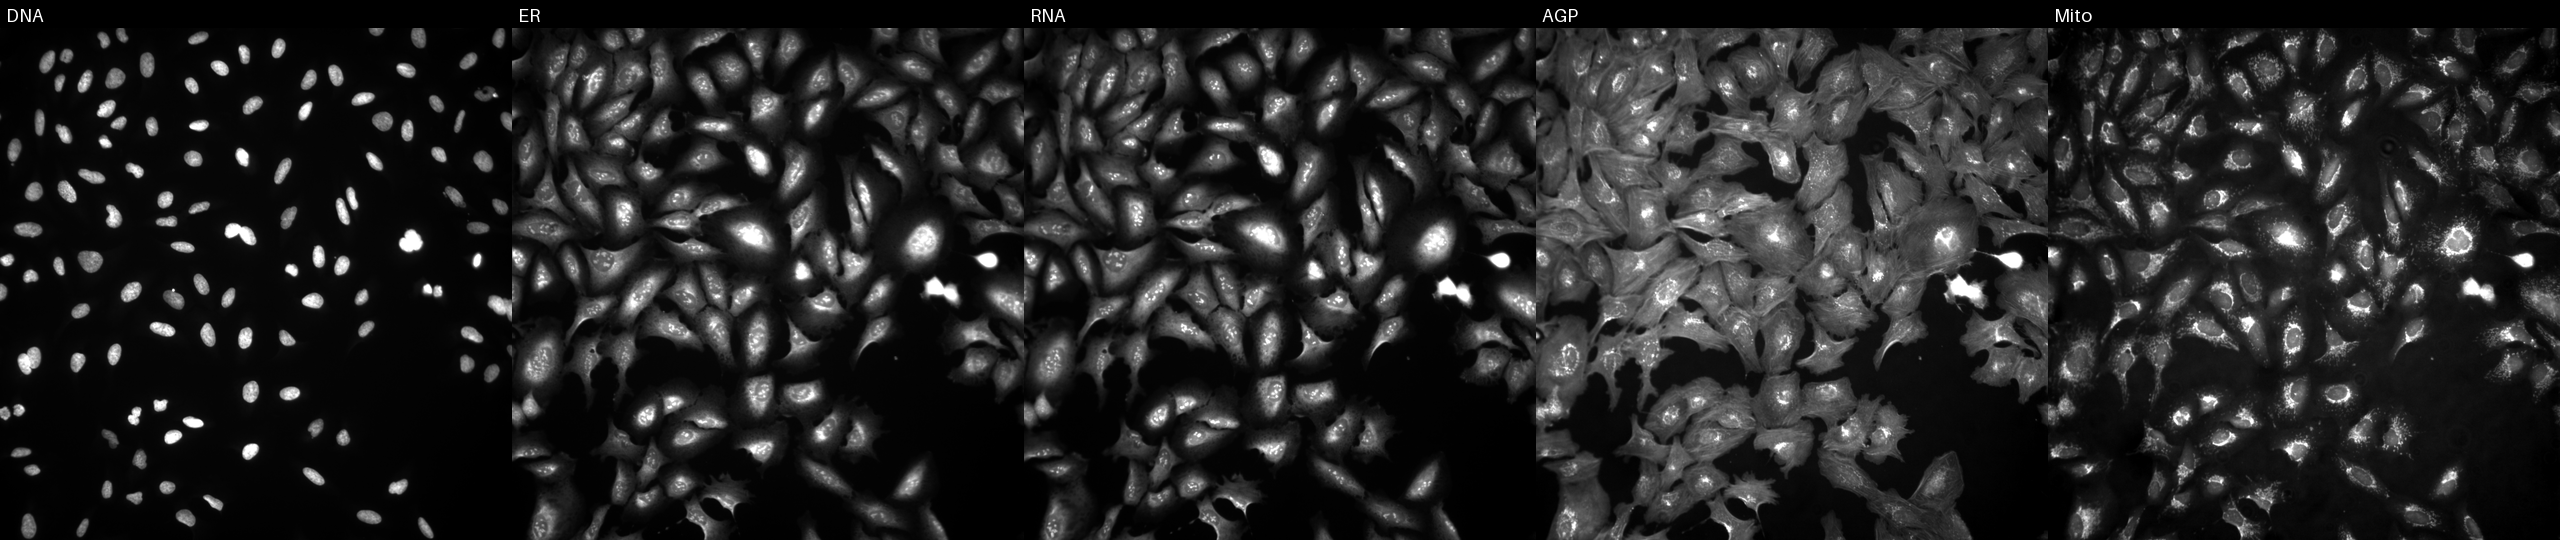
Five-channel Cell Painting image of U2OS cells overexpressing PSMD3 via ORF transduction (JUMP id JCP2022_906370). Channels (left→right): Hoechst 33342, concanavalin A, SYTO 14, phalloidin and WGA, MitoTracker.